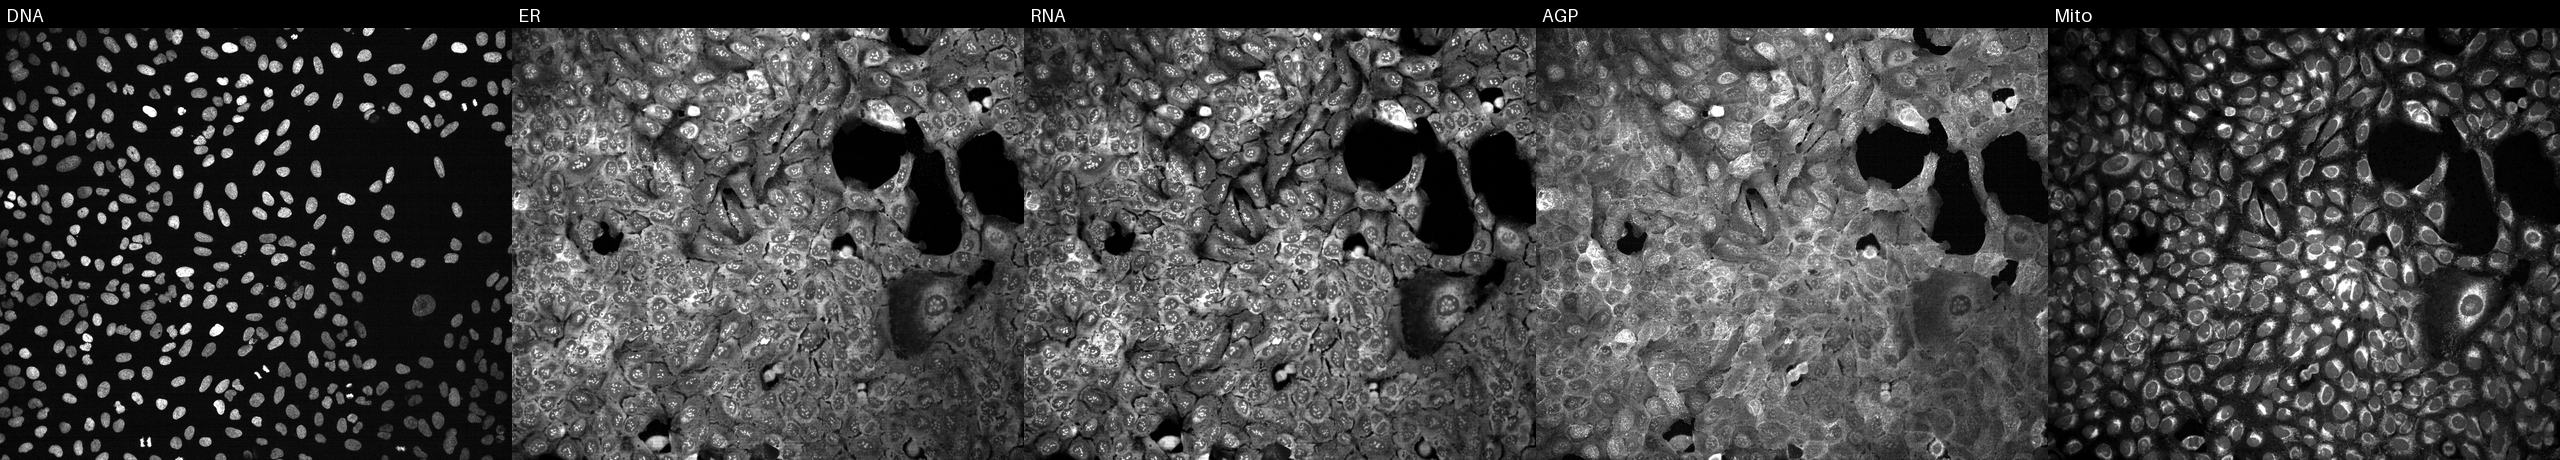
This image strip shows the five Cell Painting channels for a single field of U2OS cells CRISPR-edited to disrupt FKBP14 (JUMP id JCP2022_802411). Panels show, left to right, DNA (nuclei); ER (endoplasmic reticulum); RNA (nucleoli and cytoplasmic RNA); AGP (actin cytoskeleton, Golgi, and plasma membrane); Mito (mitochondria). Source 13, plate CP-CC9-R2-02, well N22.